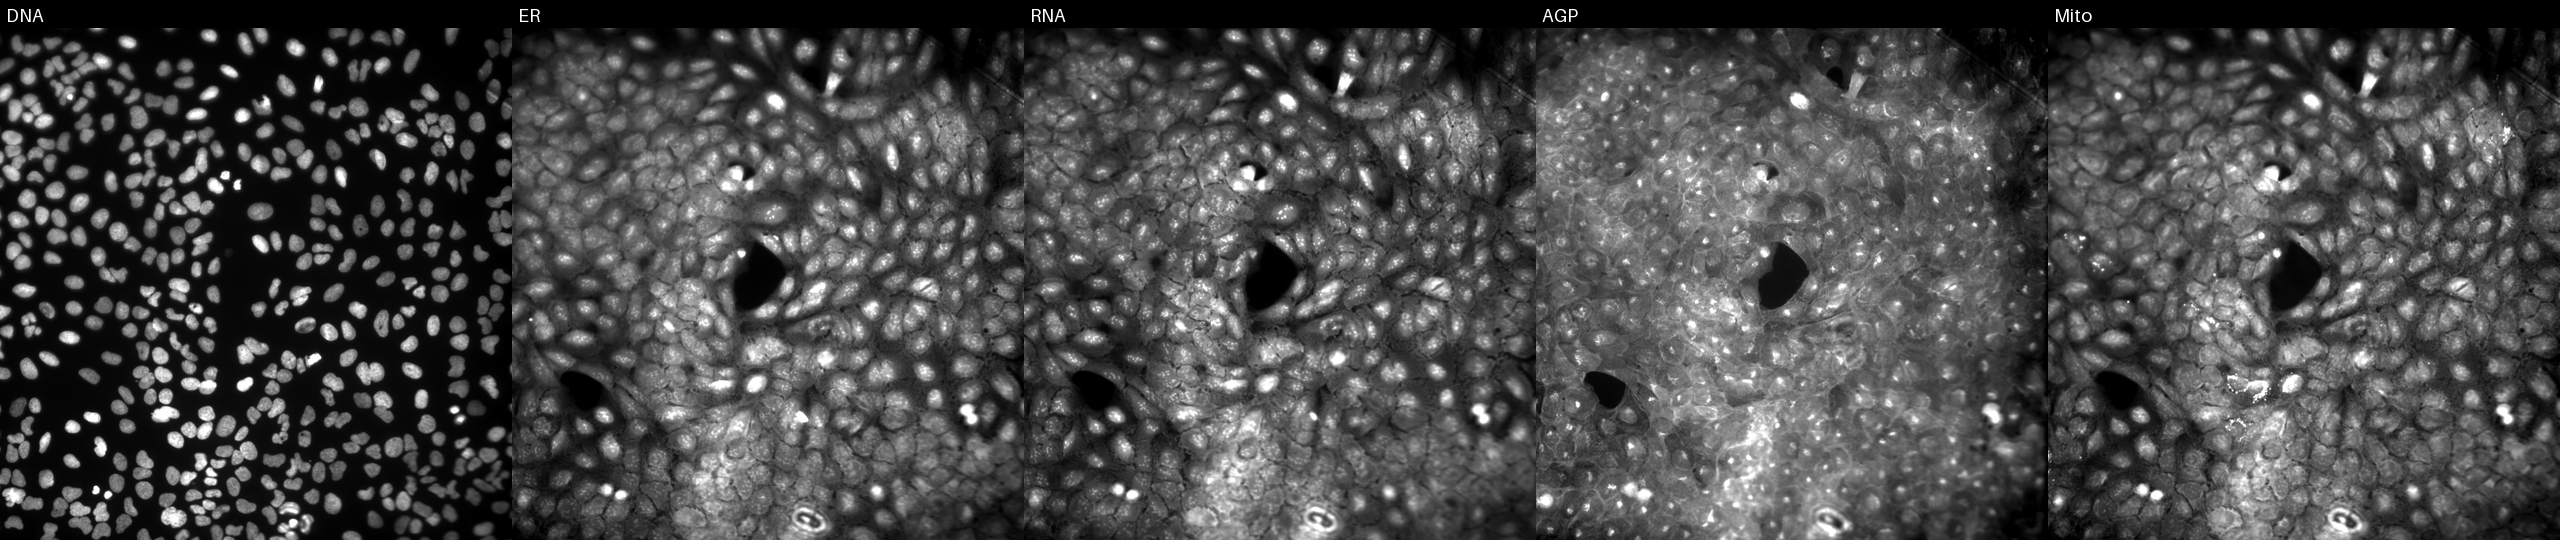
High-content fluorescence microscopy (Cell Painting). Cell line: U2OS. Perturbation: perturbed with a small-molecule compound (JUMP id JCP2022_104352). Channels (left→right): Hoechst 33342, concanavalin A, SYTO 14, phalloidin and WGA, MitoTracker. Source 9, plate GR00003381, well AE43.